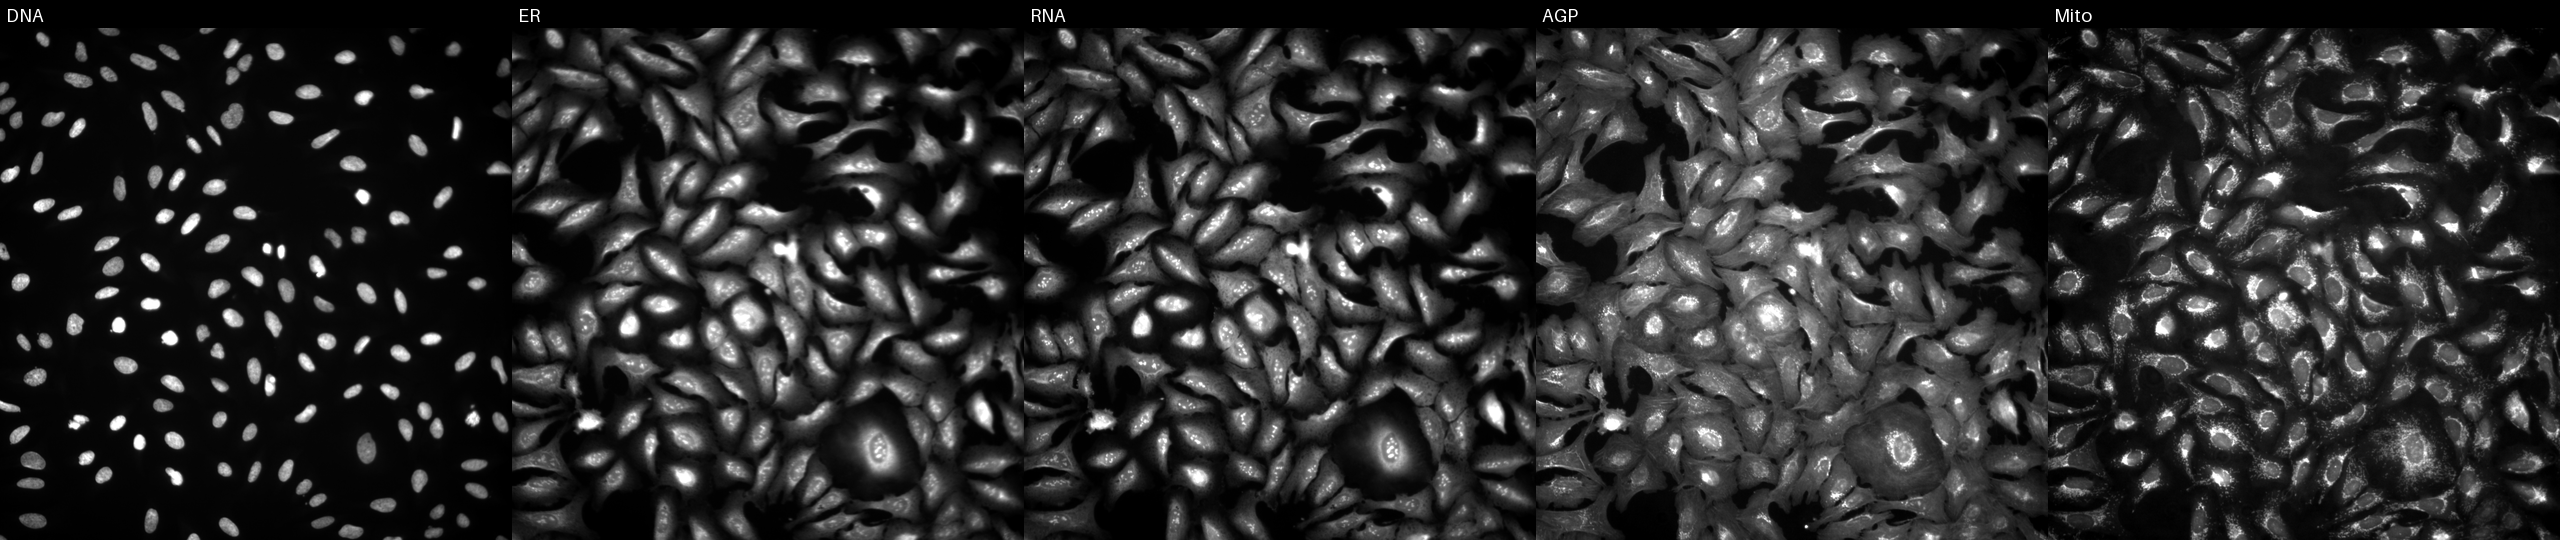
Five-channel Cell Painting image of U2OS cells overexpressing CHEK2 via ORF transduction. Panels show, left to right, DNA (nuclei); ER (endoplasmic reticulum); RNA (nucleoli and cytoplasmic RNA); AGP (actin cytoskeleton, Golgi, and plasma membrane); Mito (mitochondria).